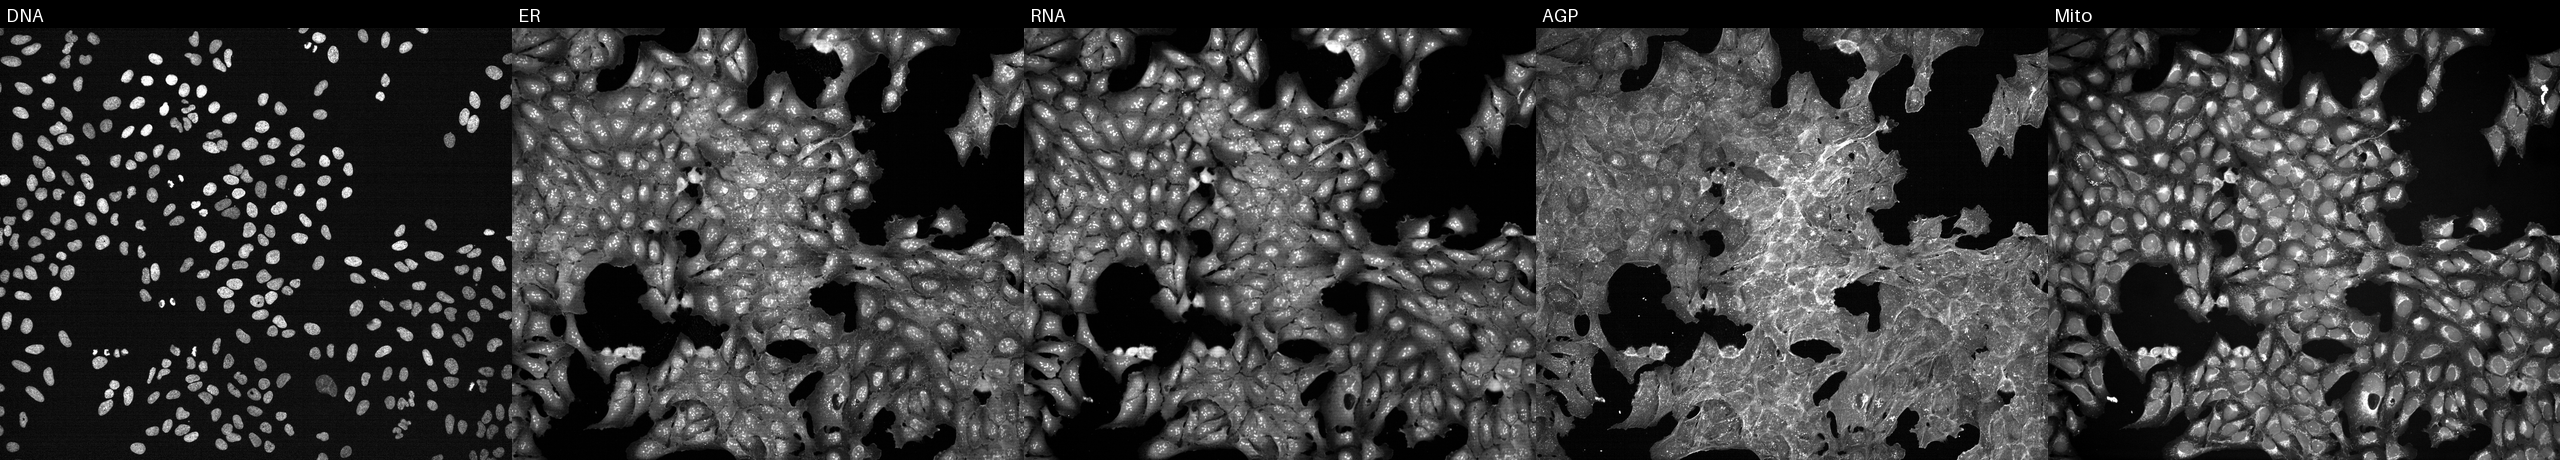
From left to right: DNA (nuclei); ER (endoplasmic reticulum); RNA (nucleoli and cytoplasmic RNA); AGP (actin cytoskeleton, Golgi, and plasma membrane); Mito (mitochondria). U2OS osteosarcoma cells perturbed with a small-molecule compound (InChIKey PKYKNPLSFOKASK-UHFFFAOYSA-N). Cell Painting assay, JUMP-CP dataset.